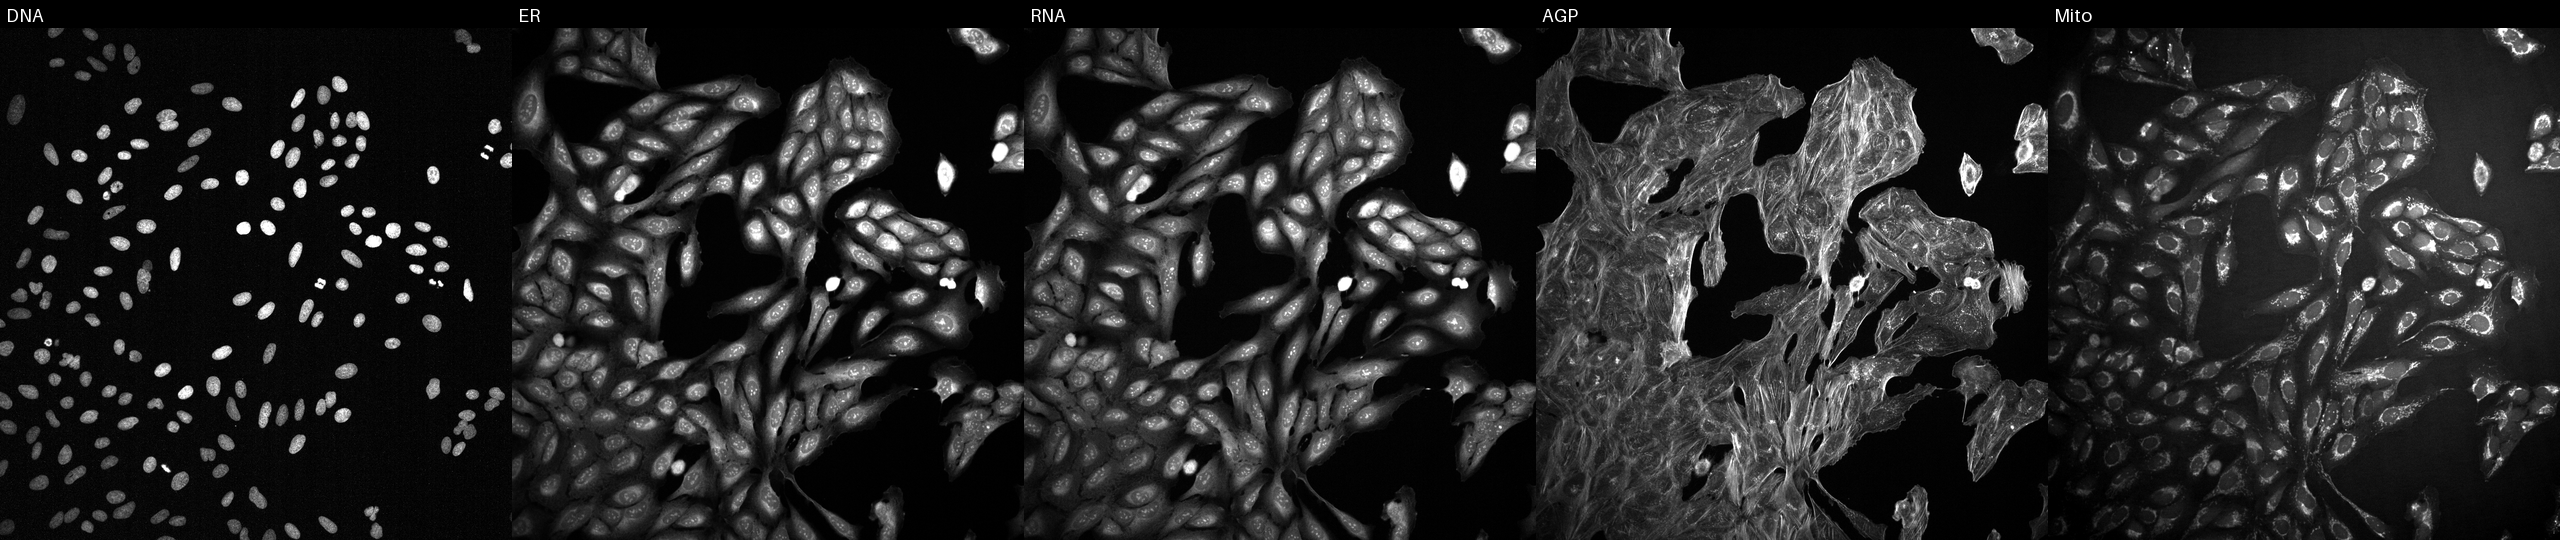
JUMP Cell Painting — TARGET2 plate. U2OS cells treated with a small-molecule compound (InChIKey SGRYPYWGNKJSDL-UHFFFAOYSA-N) (JUMP id JCP2022_083099). Panels show, left to right, DNA (nuclei); ER (endoplasmic reticulum); RNA (nucleoli and cytoplasmic RNA); AGP (actin cytoskeleton, Golgi, and plasma membrane); Mito (mitochondria).